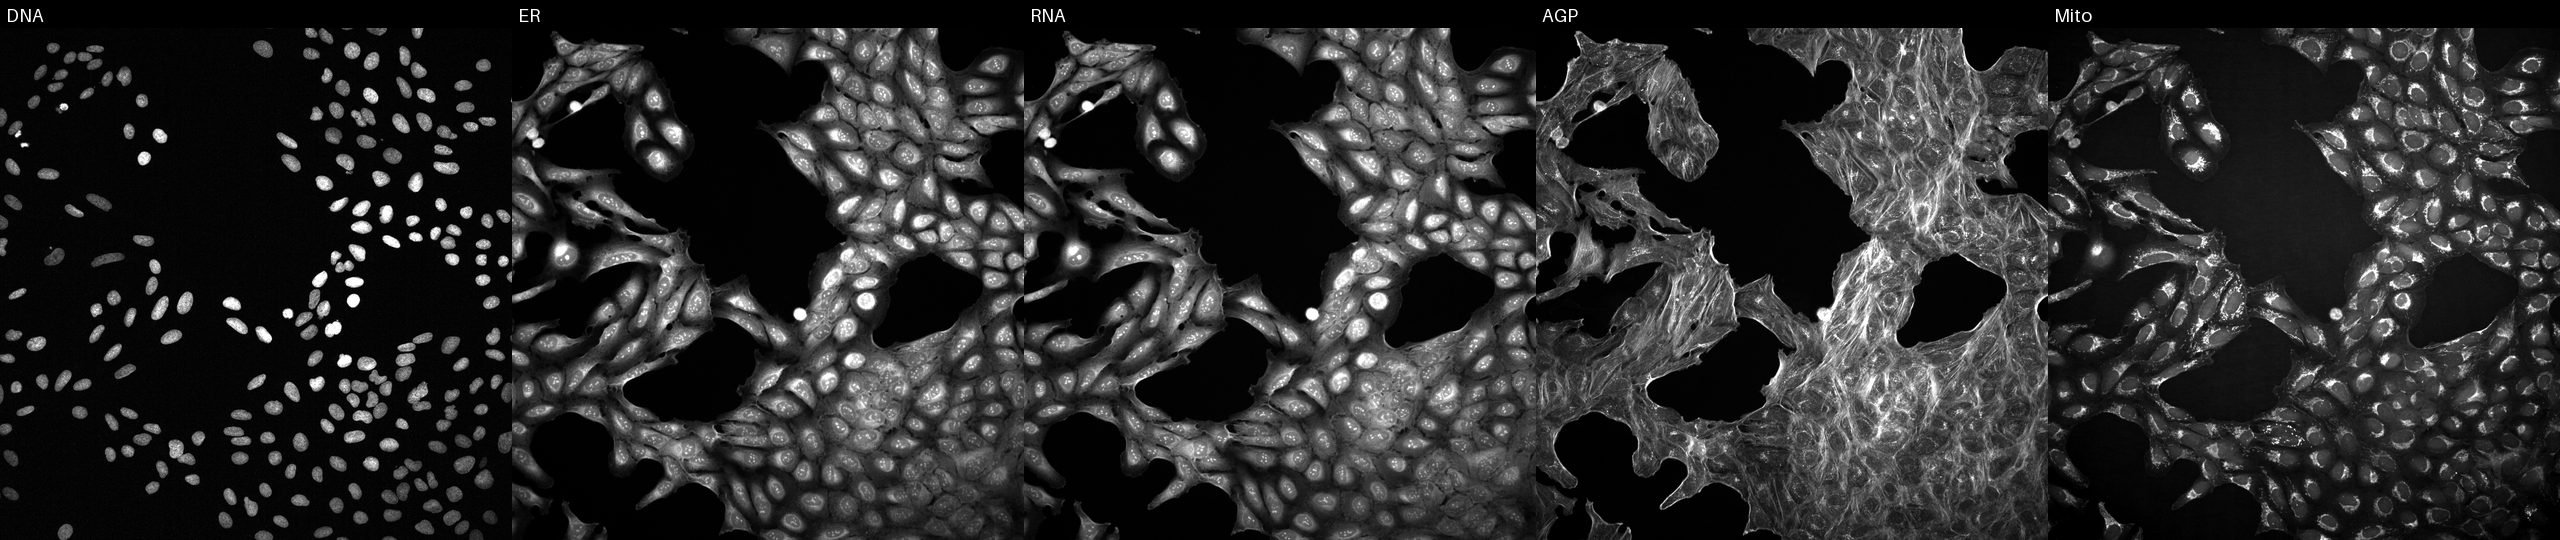
U2OS cells, Cell Painting assay, treated with a small-molecule compound (InChIKey BCWCEHMHCDCJAD-UHFFFAOYSA-N). Channels (left→right): DNA, ER, RNA, AGP, and Mito. Each panel is percentile-stretched 16-bit fluorescence.